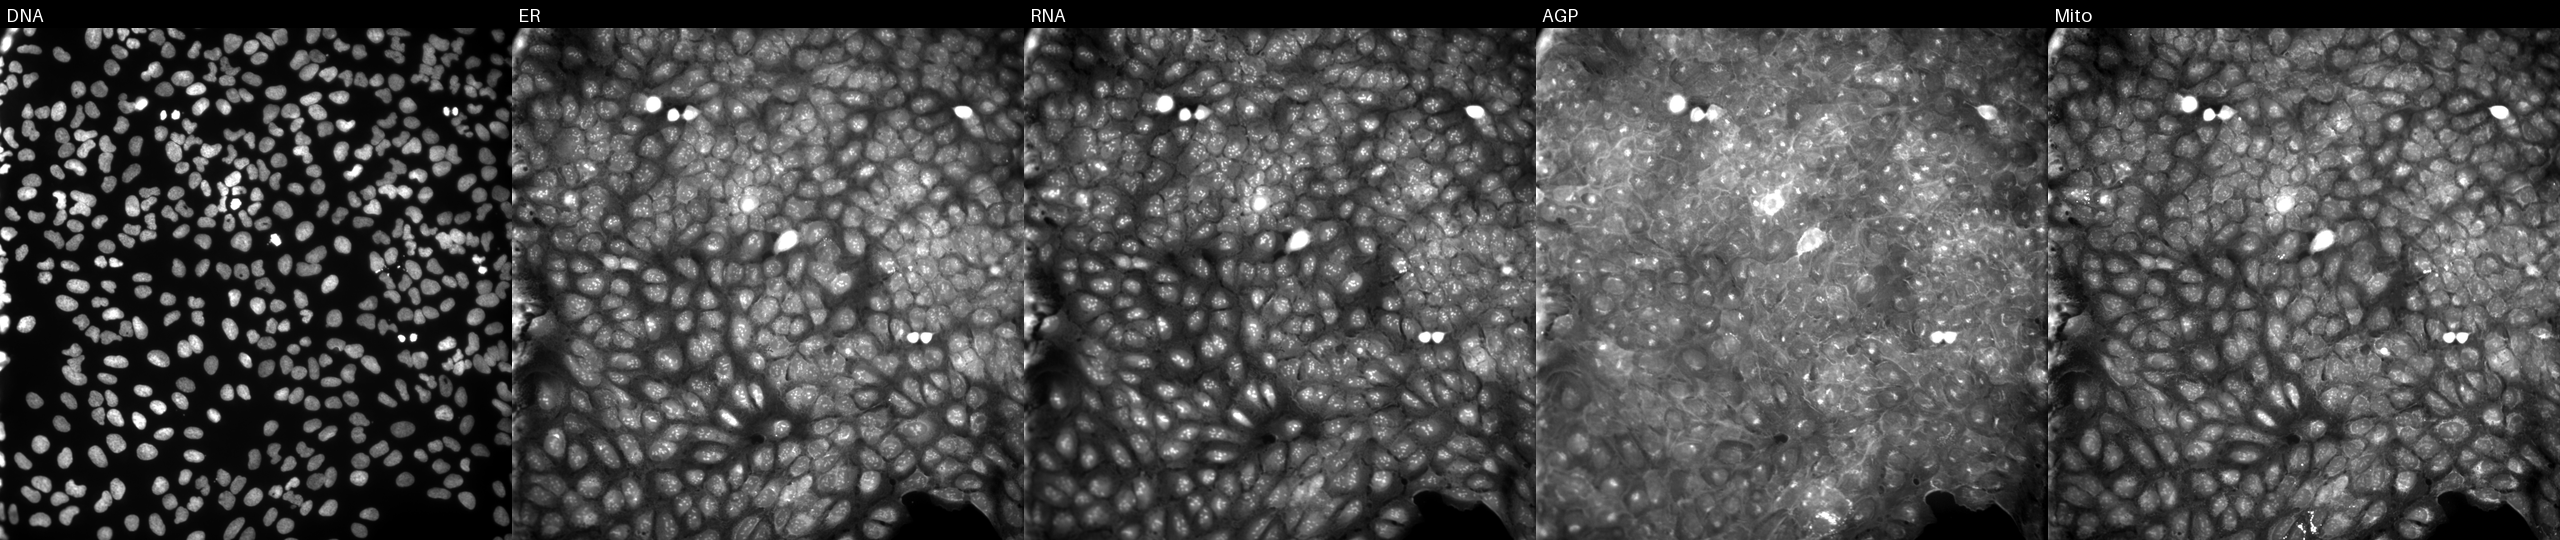
Five-channel Cell Painting image of U2OS cells perturbed with a small-molecule compound (JUMP id JCP2022_040005). Channels (left→right): DNA, ER, RNA, AGP, and Mito.